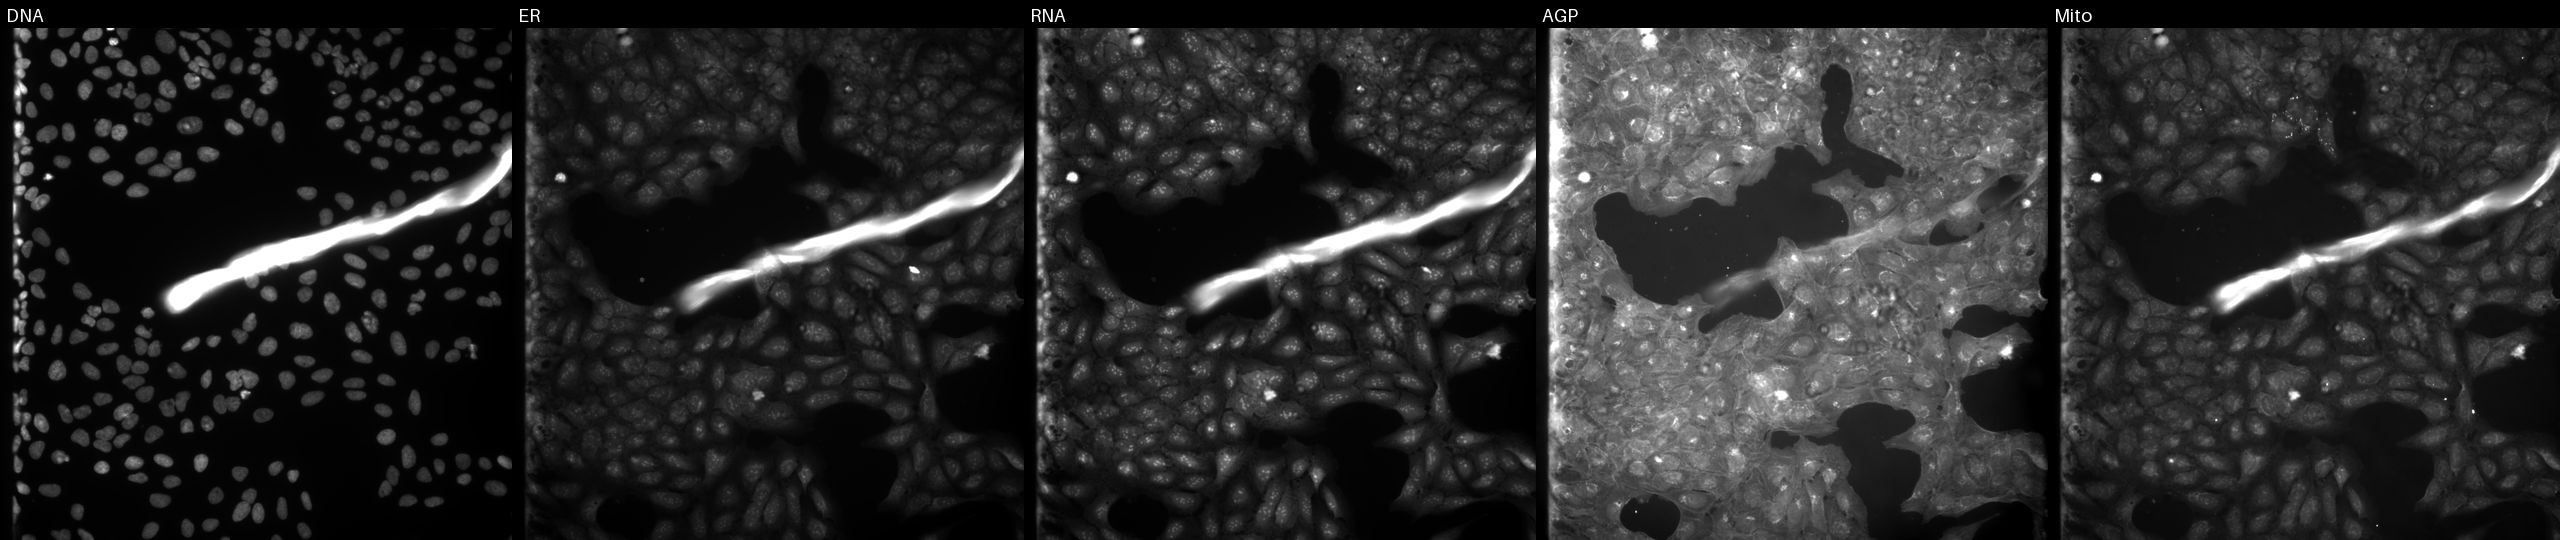
High-content fluorescence microscopy (Cell Painting). Cell line: U2OS. Perturbation: treated with a small-molecule compound (InChIKey DPUUYNGMSOUYKR-UHFFFAOYSA-N) (JUMP id JCP2022_017454). From left to right: DNA (nuclei); ER (endoplasmic reticulum); RNA (nucleoli and cytoplasmic RNA); AGP (actin cytoskeleton, Golgi, and plasma membrane); Mito (mitochondria). Source 9, plate GR00003382, well D17.